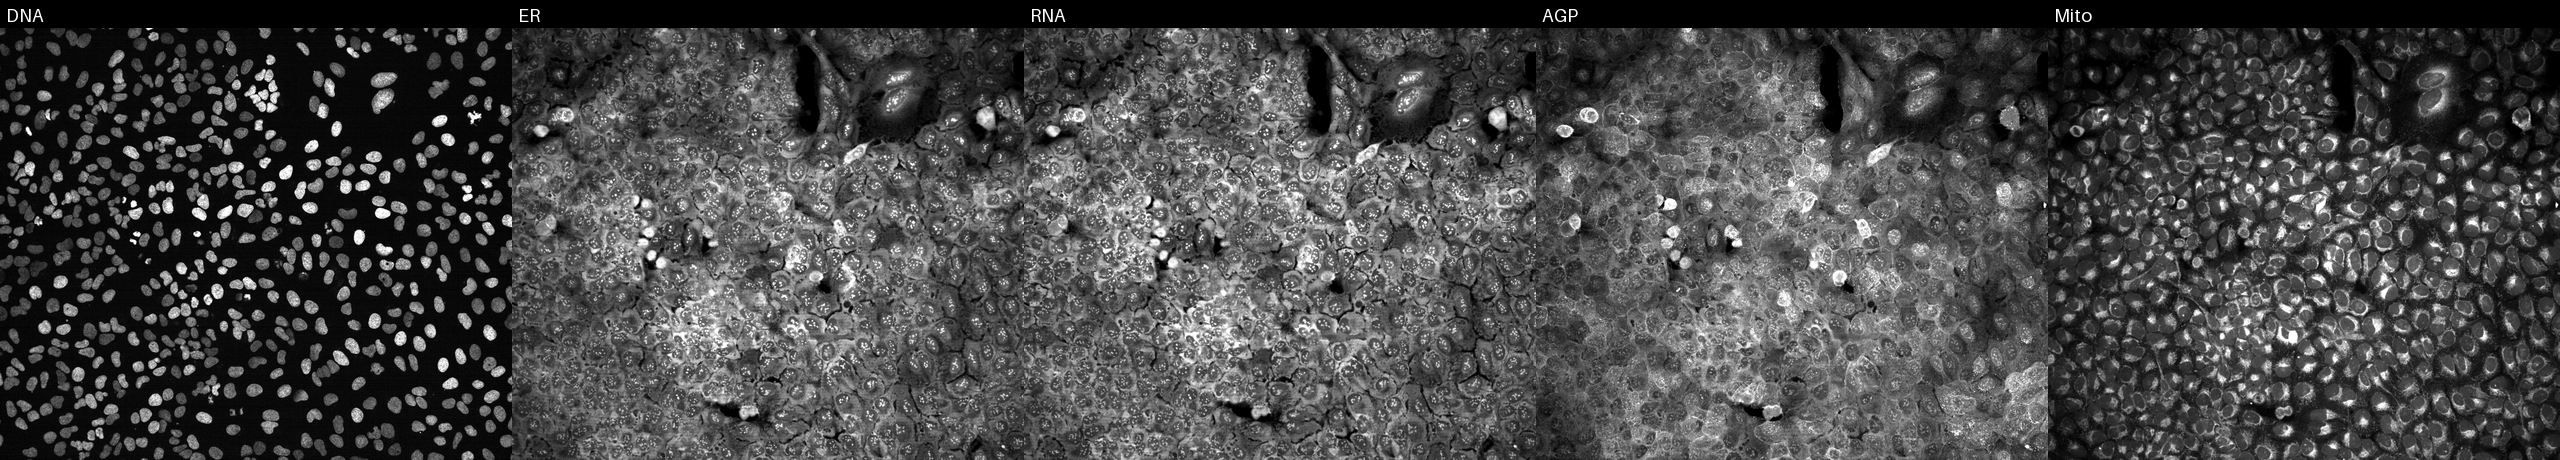
The five panels, left to right, show DNA (nuclei); ER (endoplasmic reticulum); RNA (nucleoli and cytoplasmic RNA); AGP (actin cytoskeleton, Golgi, and plasma membrane); Mito (mitochondria). U2OS osteosarcoma cells with ABCB9 knocked out by CRISPR (JUMP id JCP2022_800039). Cell Painting assay, JUMP-CP dataset.